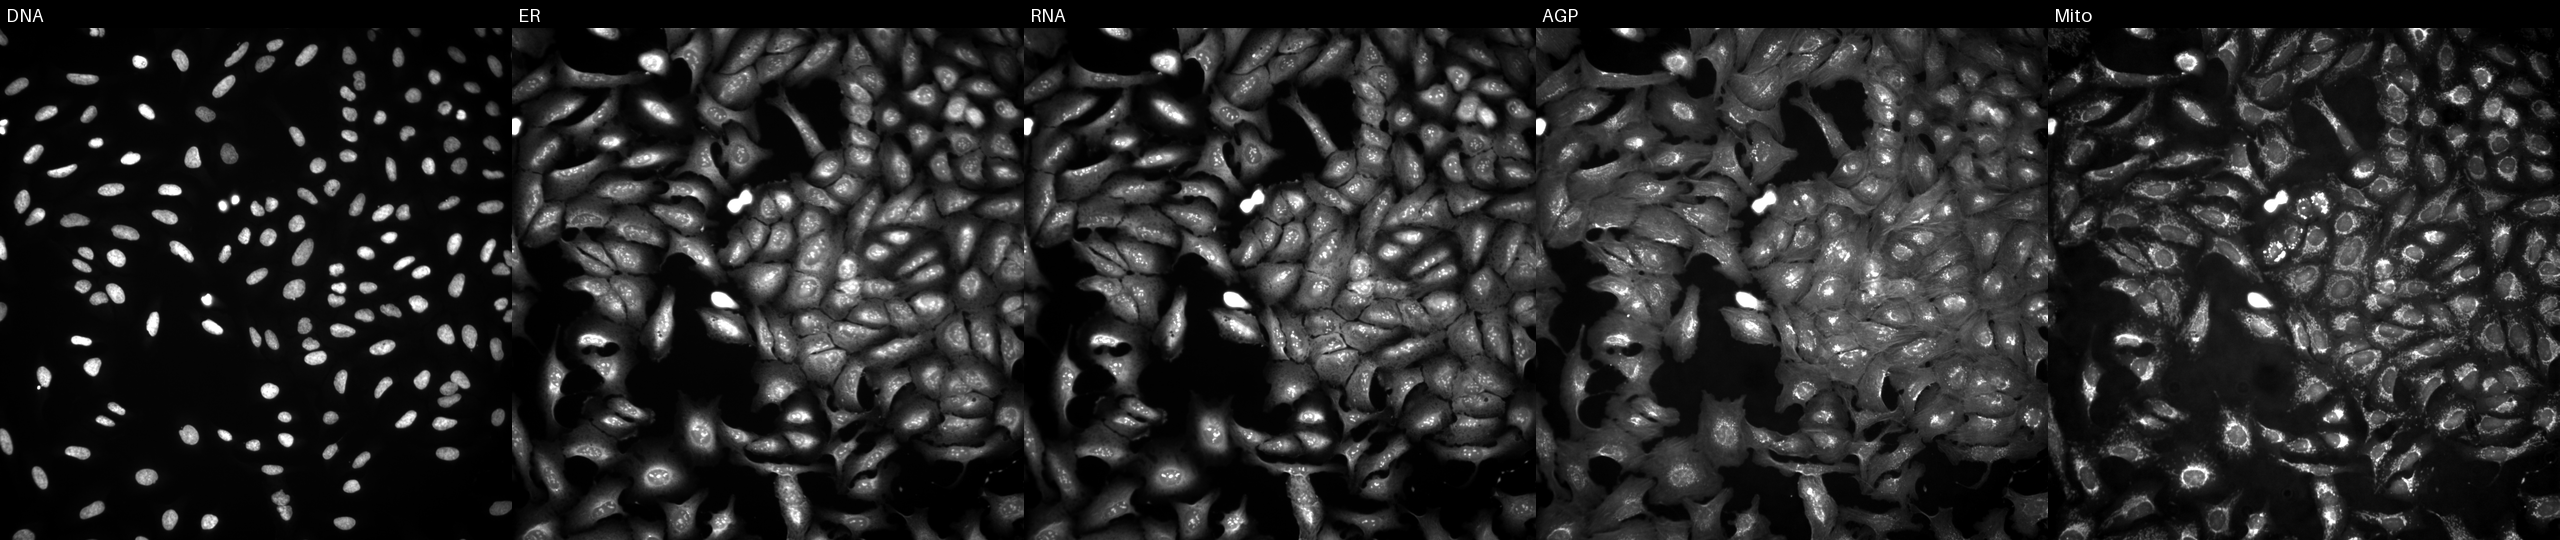
From left to right: DNA, ER, RNA, AGP, and Mito. U2OS osteosarcoma cells with C4BPB overexpressed (ORF). Cell Painting assay, JUMP-CP dataset.